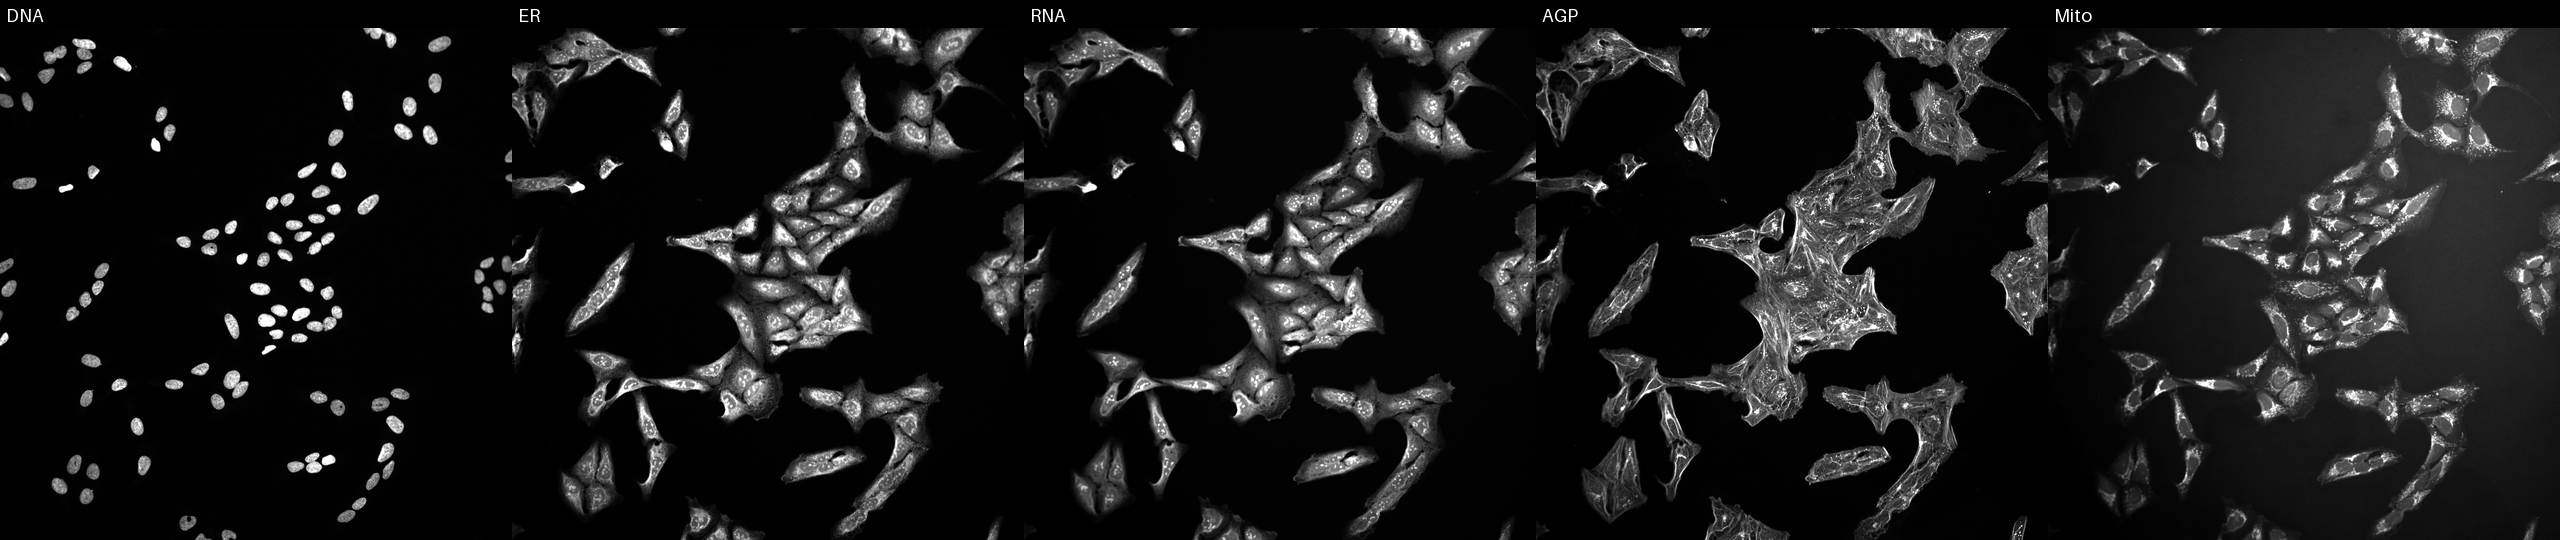
JUMP Cell Painting — TARGET2 plate. U2OS cells perturbed with a small-molecule compound (InChIKey KJNNWYBAOPXVJY-UHFFFAOYSA-N). Panels show, left to right, DNA (nuclei); ER (endoplasmic reticulum); RNA (nucleoli and cytoplasmic RNA); AGP (actin cytoskeleton, Golgi, and plasma membrane); Mito (mitochondria).